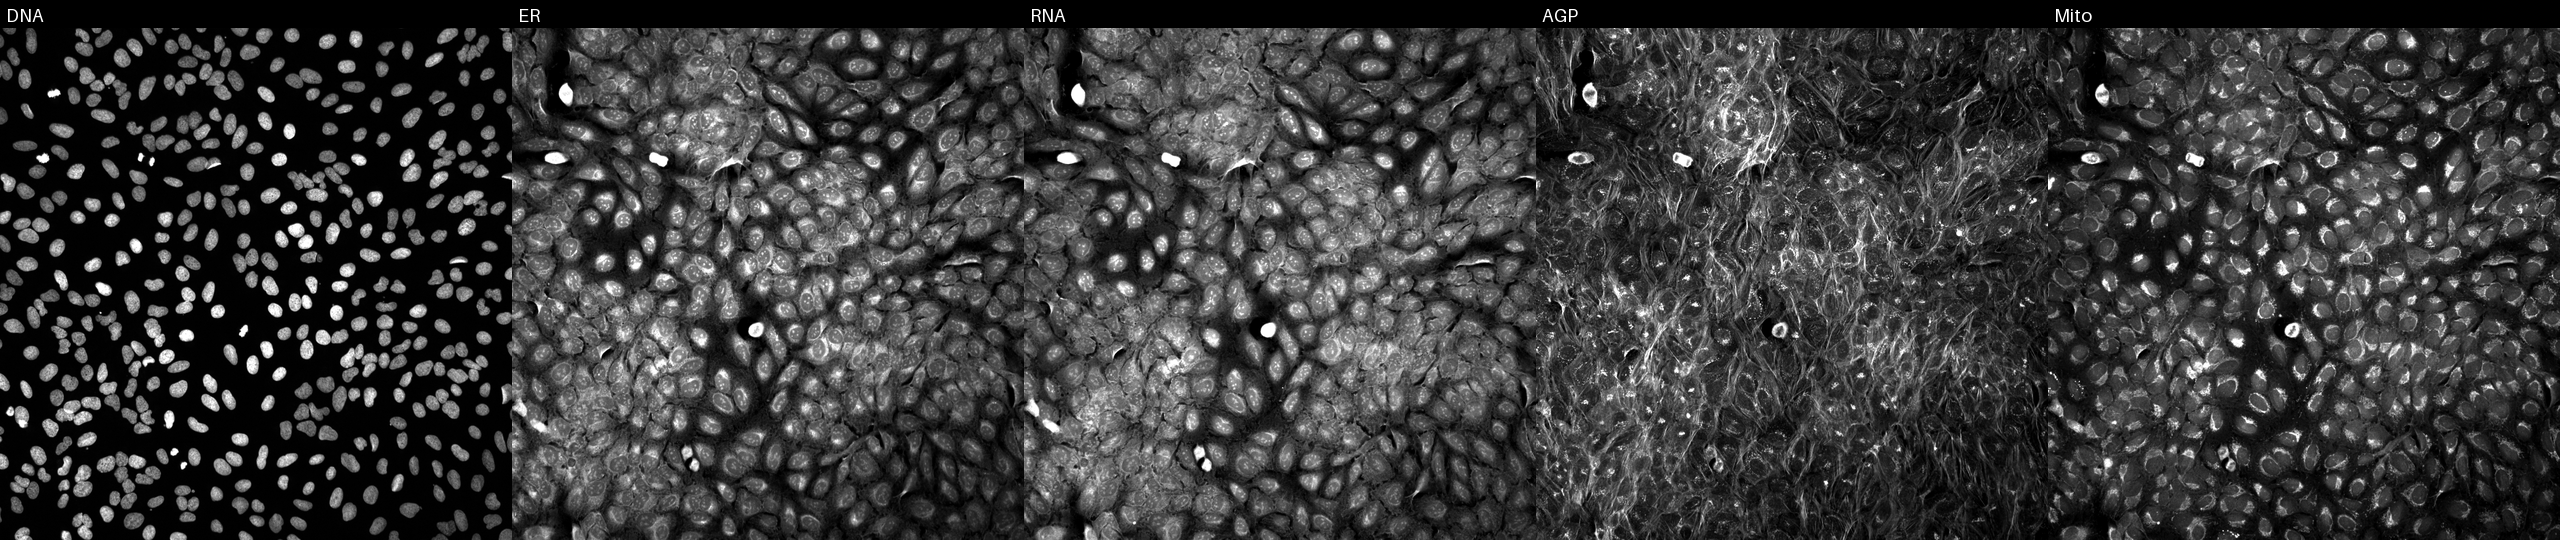
Channels (left→right): Hoechst 33342, concanavalin A, SYTO 14, phalloidin and WGA, MitoTracker. U2OS osteosarcoma cells perturbed with a small-molecule compound (InChIKey NHXLMOGPVYXJNR-UHFFFAOYSA-N). Cell Painting assay, JUMP-CP dataset.